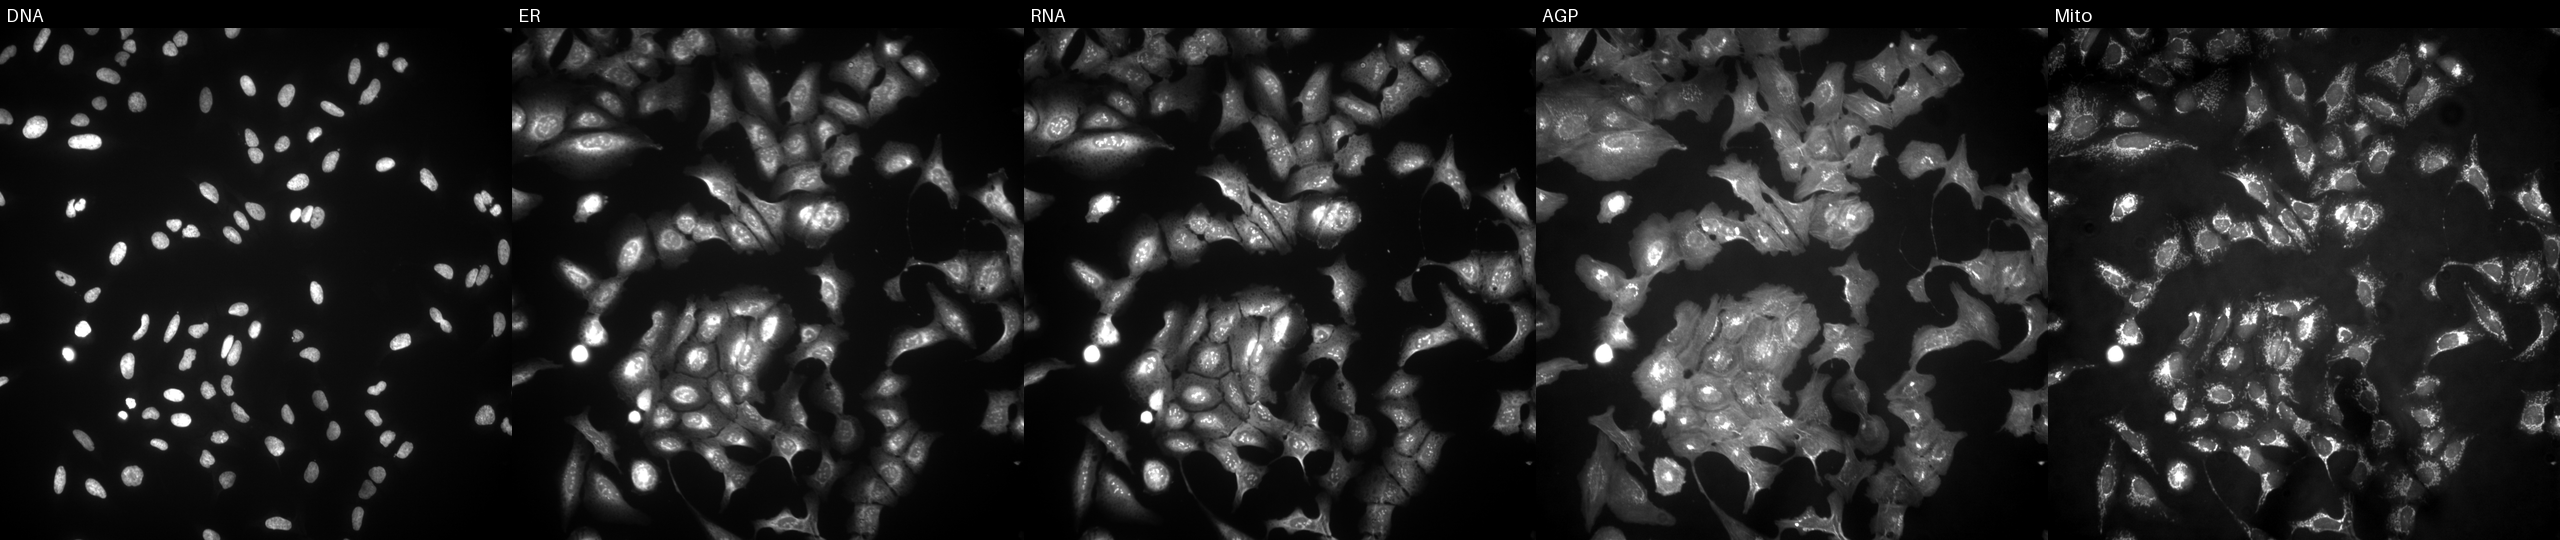
JUMP Cell Painting — ORF plate. U2OS cells transduced with an ORF construct for ABTB1 (JUMP id JCP2022_903941). From left to right: DNA, ER, RNA, AGP, and Mito.